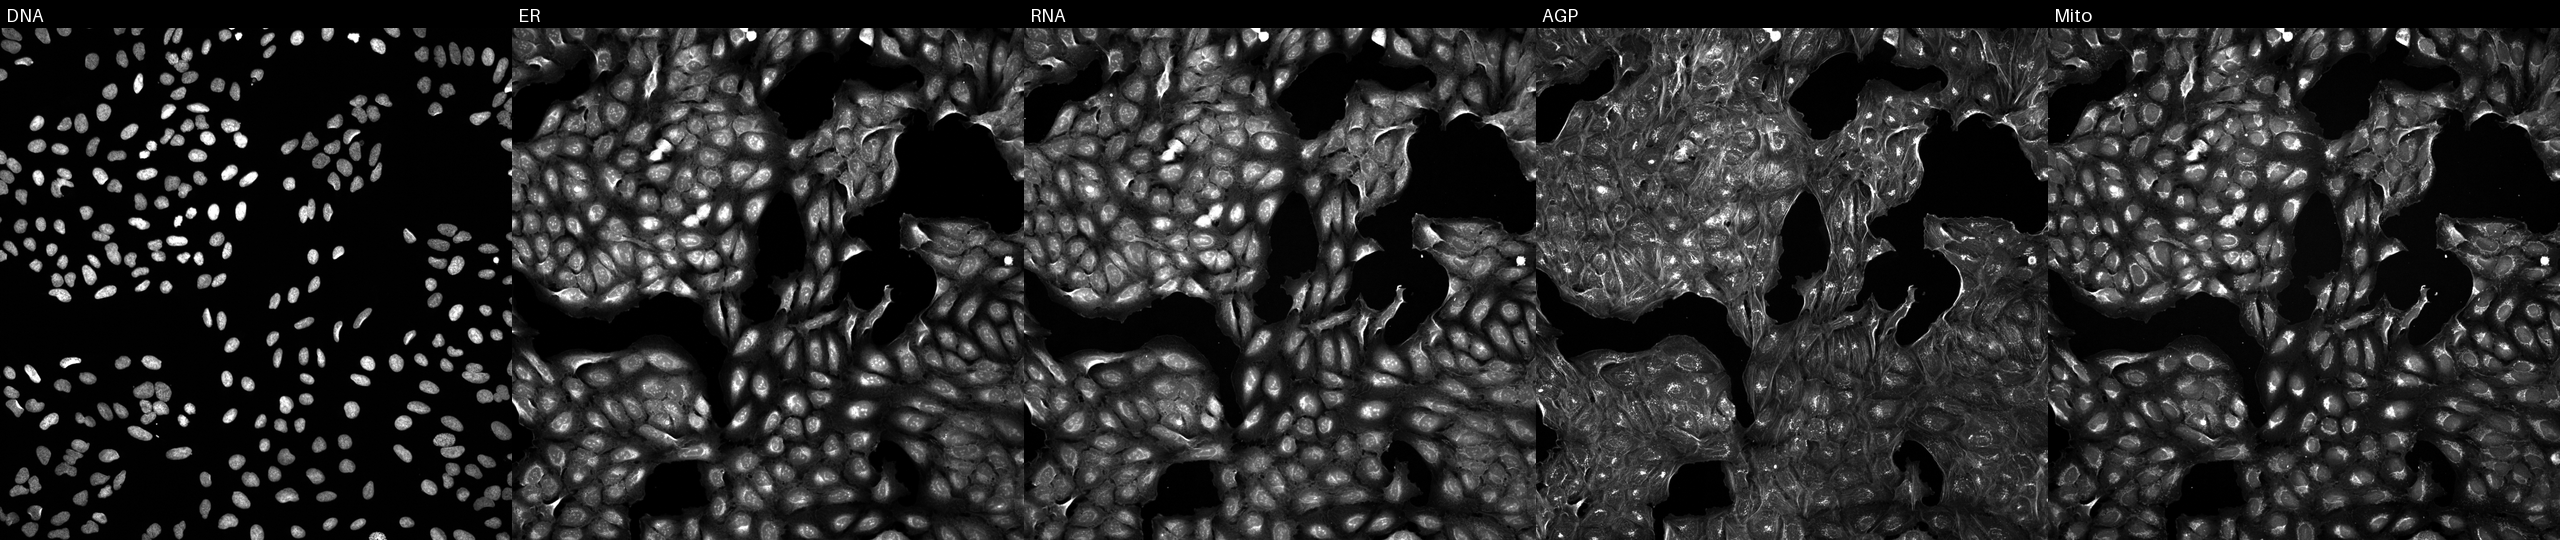
Five-channel Cell Painting image of U2OS cells treated with a small-molecule compound (InChIKey JQJVXEFJNWLWOX-UHFFFAOYSA-N). Channels (left→right): Hoechst 33342, concanavalin A, SYTO 14, phalloidin and WGA, MitoTracker.